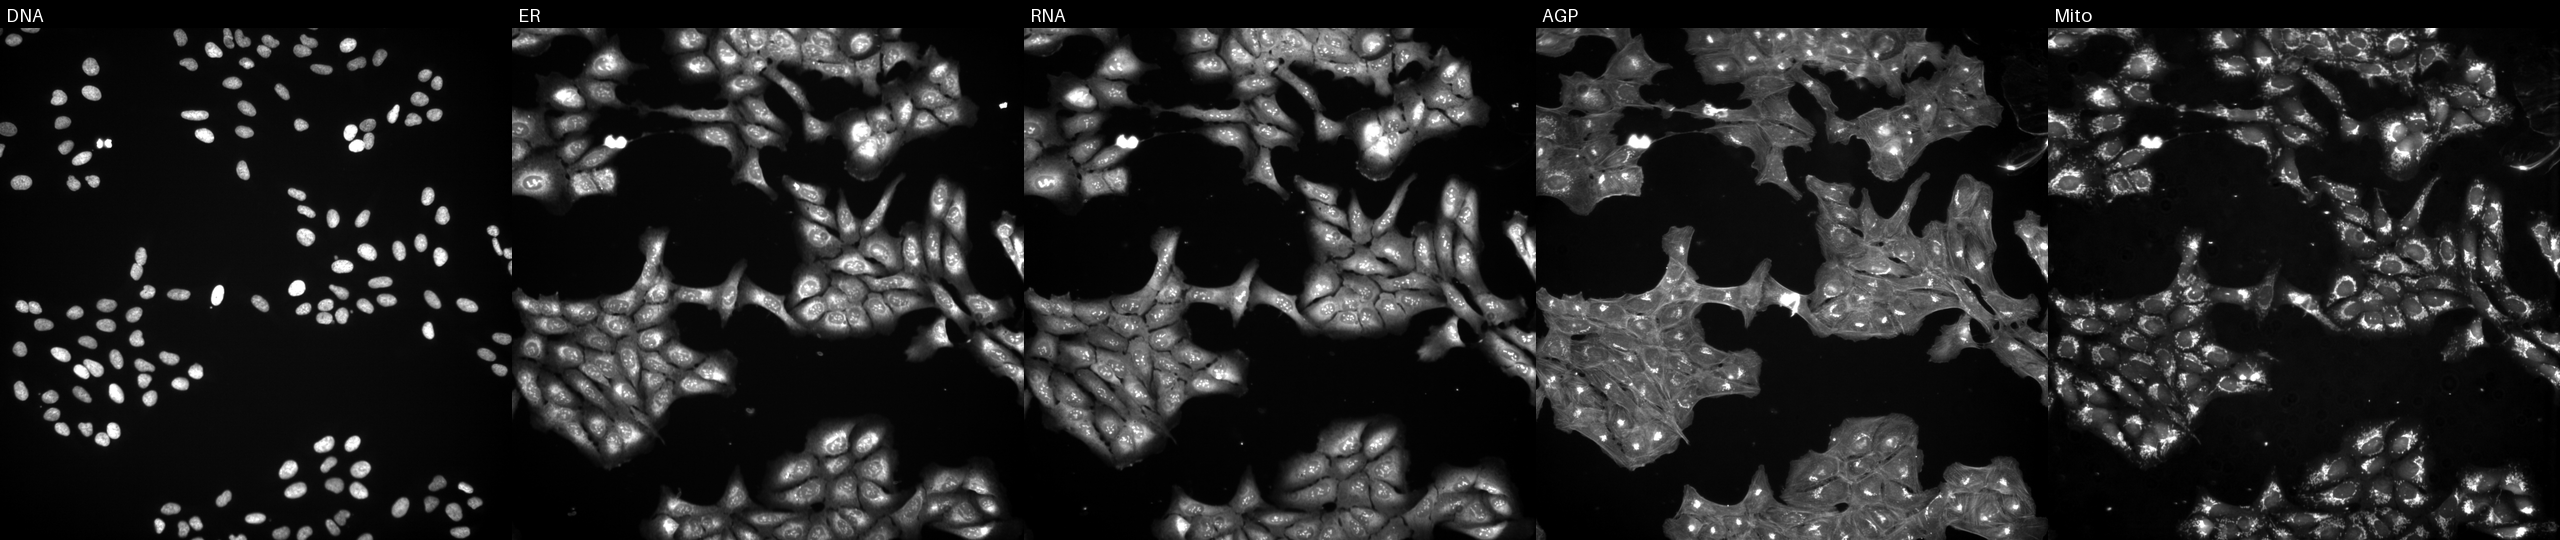
Channels (left→right): DNA, ER, RNA, AGP, and Mito. U2OS osteosarcoma cells exposed to a small-molecule compound (InChIKey CDJNNOJINJAXPV-UHFFFAOYSA-N) (JUMP id JCP2022_010382). Cell Painting assay, JUMP-CP dataset. Source 3, plate JCPQC052, well B17.